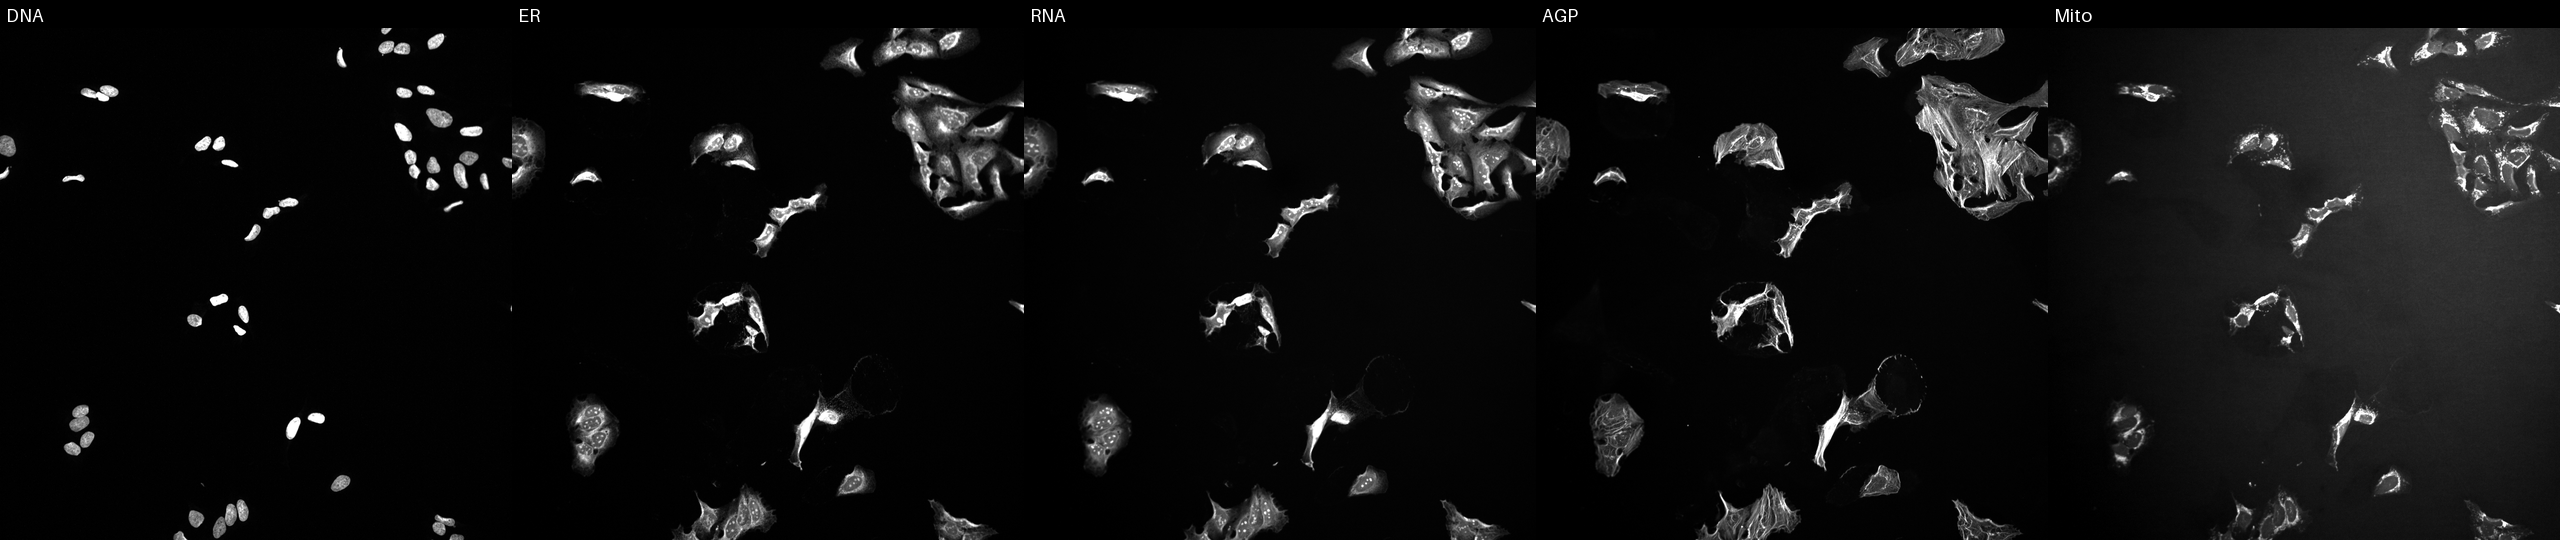
Channels (left→right): DNA (nuclei); ER (endoplasmic reticulum); RNA (nucleoli and cytoplasmic RNA); AGP (actin cytoskeleton, Golgi, and plasma membrane); Mito (mitochondria). U2OS osteosarcoma cells perturbed with a small-molecule compound (InChIKey WYWHKKSPHMUBEB-UHFFFAOYSA-N) [SMILES: N=c1[nH]c(=S)c2[nH]cnc2[nH]1]. Cell Painting assay, JUMP-CP dataset.